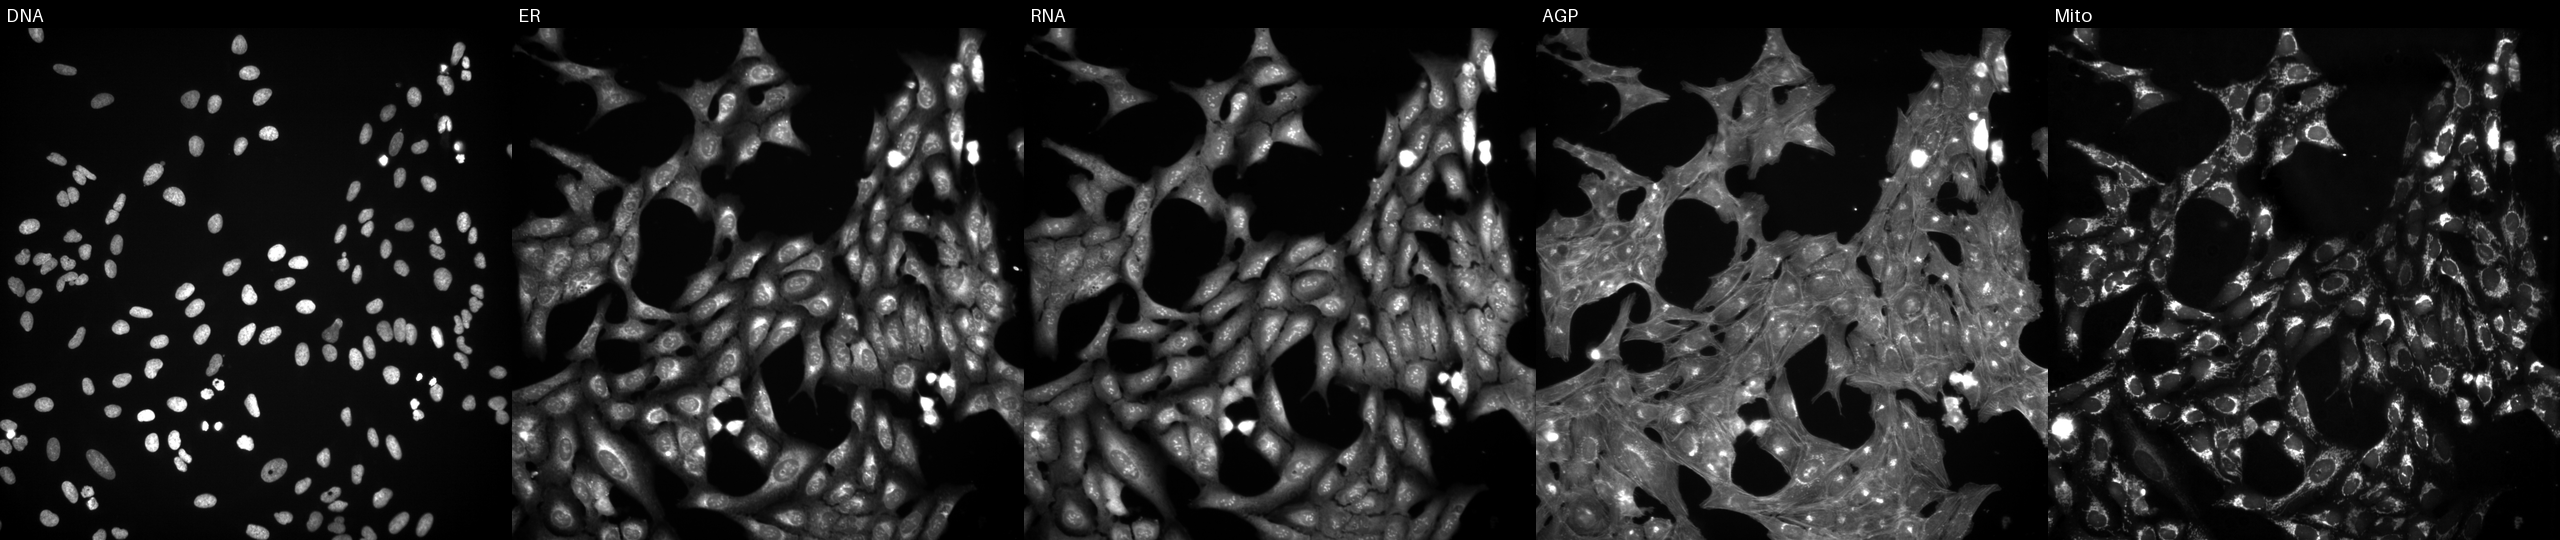
Five-channel Cell Painting image of U2OS cells perturbed with a small-molecule compound. Channels (left→right): DNA (nuclei); ER (endoplasmic reticulum); RNA (nucleoli and cytoplasmic RNA); AGP (actin cytoskeleton, Golgi, and plasma membrane); Mito (mitochondria). Source 3, plate JCPQC053, well H05.